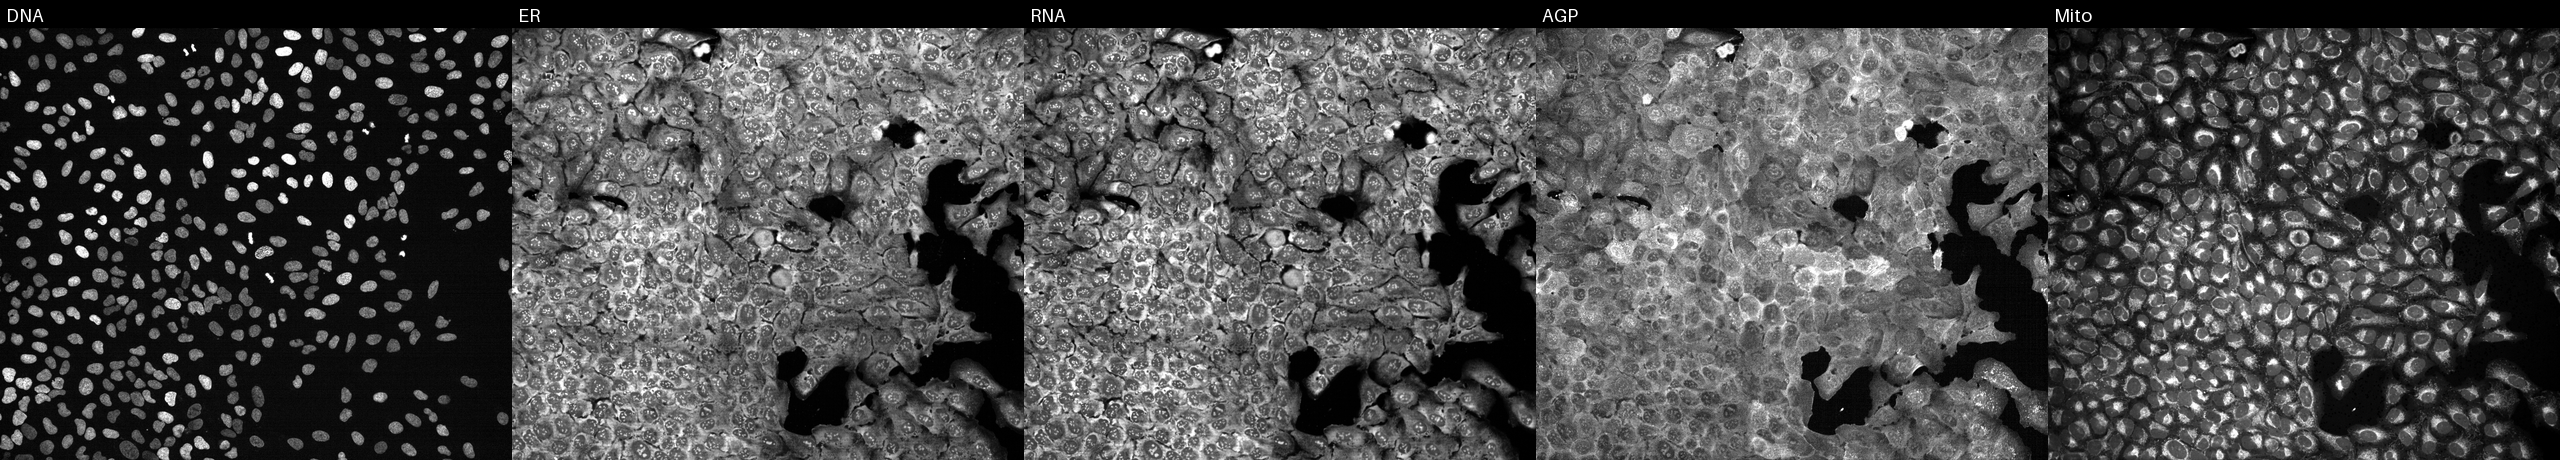
Panels show, left to right, Hoechst 33342, concanavalin A, SYTO 14, phalloidin and WGA, MitoTracker. U2OS osteosarcoma cells CRISPR-edited to disrupt NAT2 (JUMP id JCP2022_804439). Cell Painting assay, JUMP-CP dataset. Source 13, plate CP-CC9-R2-02, well J15.